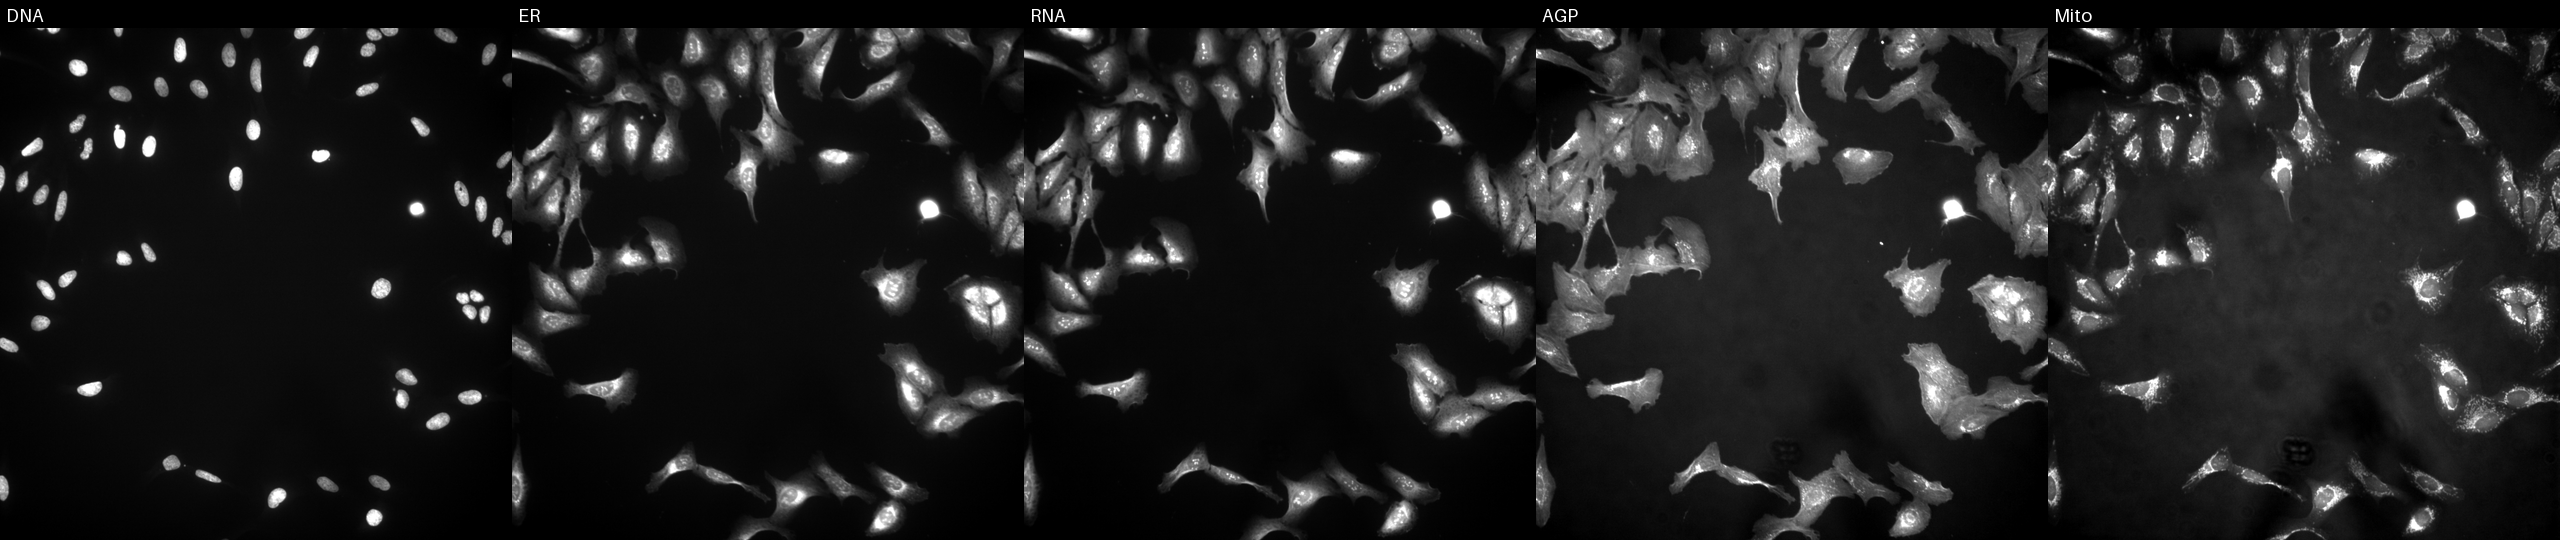
JUMP Cell Painting — ORF plate. U2OS cells with FZD7 overexpressed (ORF) (JUMP id JCP2022_901761). The five panels, left to right, show DNA, ER, RNA, AGP, and Mito.